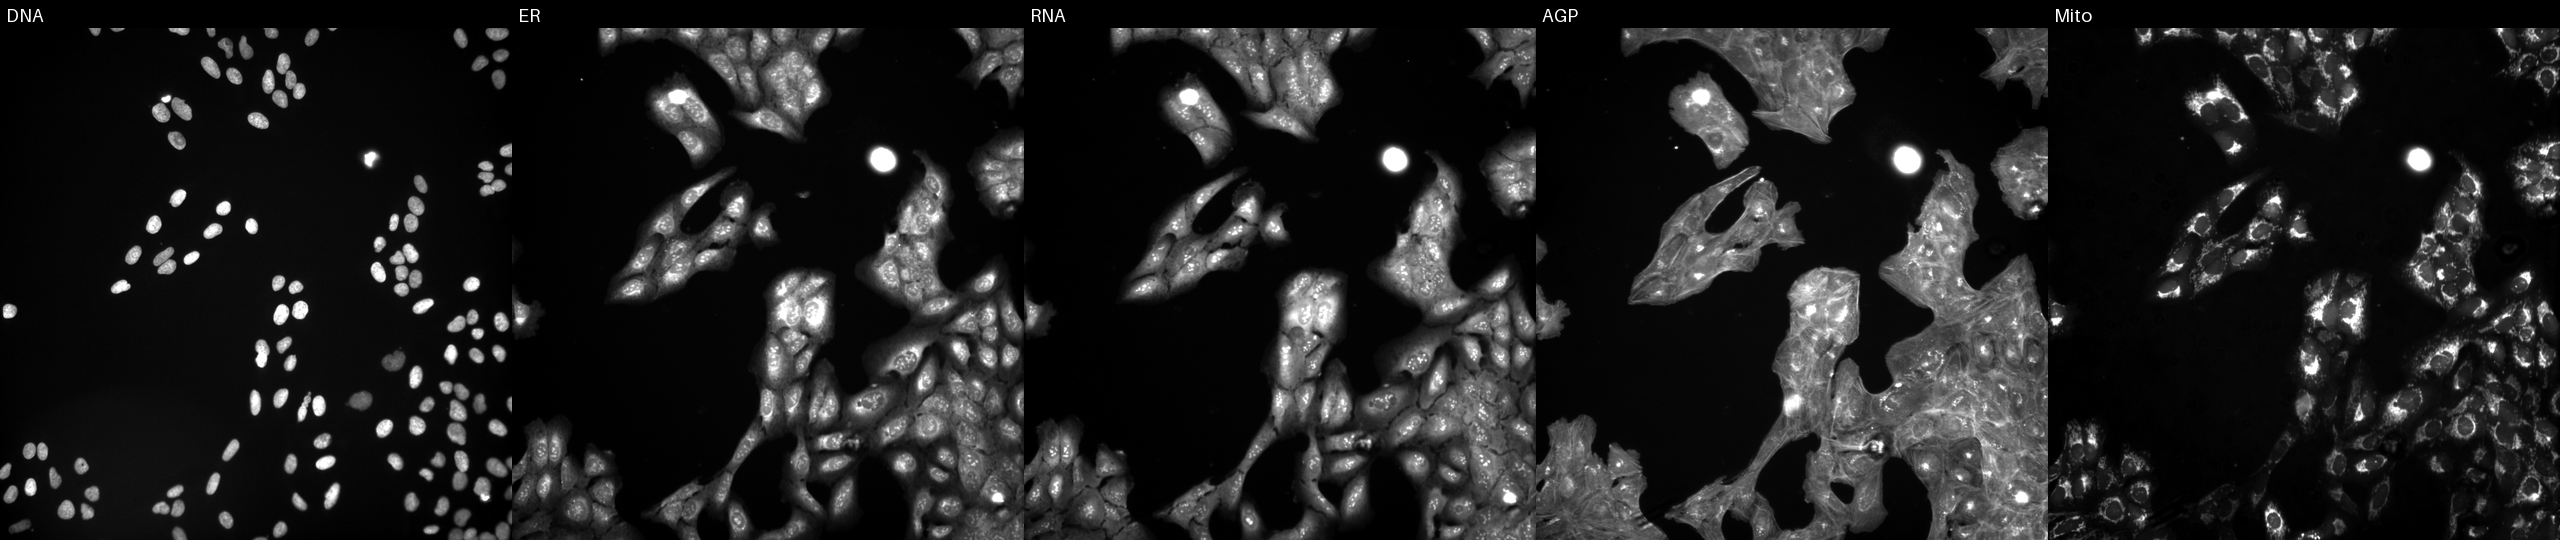
JUMP Cell Painting — TARGET2 plate. U2OS cells perturbed with a small-molecule compound (InChIKey ZRALSGWEFCBTJO-UHFFFAOYSA-N) [SMILES: N=C(N)N] (JUMP id JCP2022_115134). The five panels, left to right, show DNA (nuclei); ER (endoplasmic reticulum); RNA (nucleoli and cytoplasmic RNA); AGP (actin cytoskeleton, Golgi, and plasma membrane); Mito (mitochondria). Source 3, plate JCPQC051, well I05.